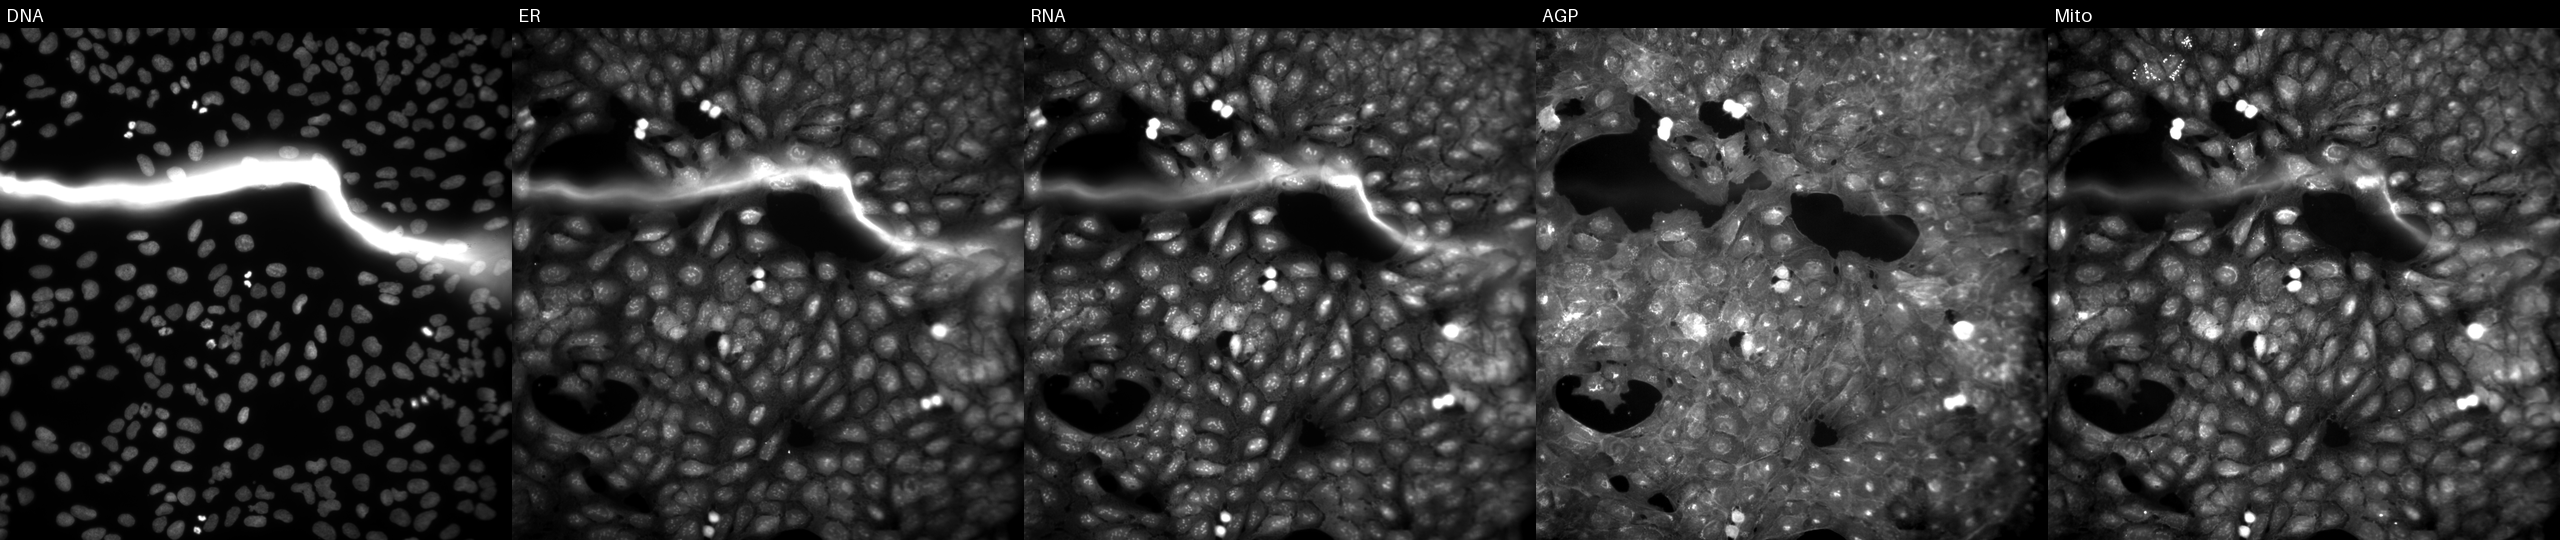
Channels (left→right): DNA, ER, RNA, AGP, and Mito. U2OS osteosarcoma cells treated with a small-molecule compound (InChIKey POVCQXIJGRFGTF-UHFFFAOYSA-N) (JUMP id JCP2022_070035). Cell Painting assay, JUMP-CP dataset.